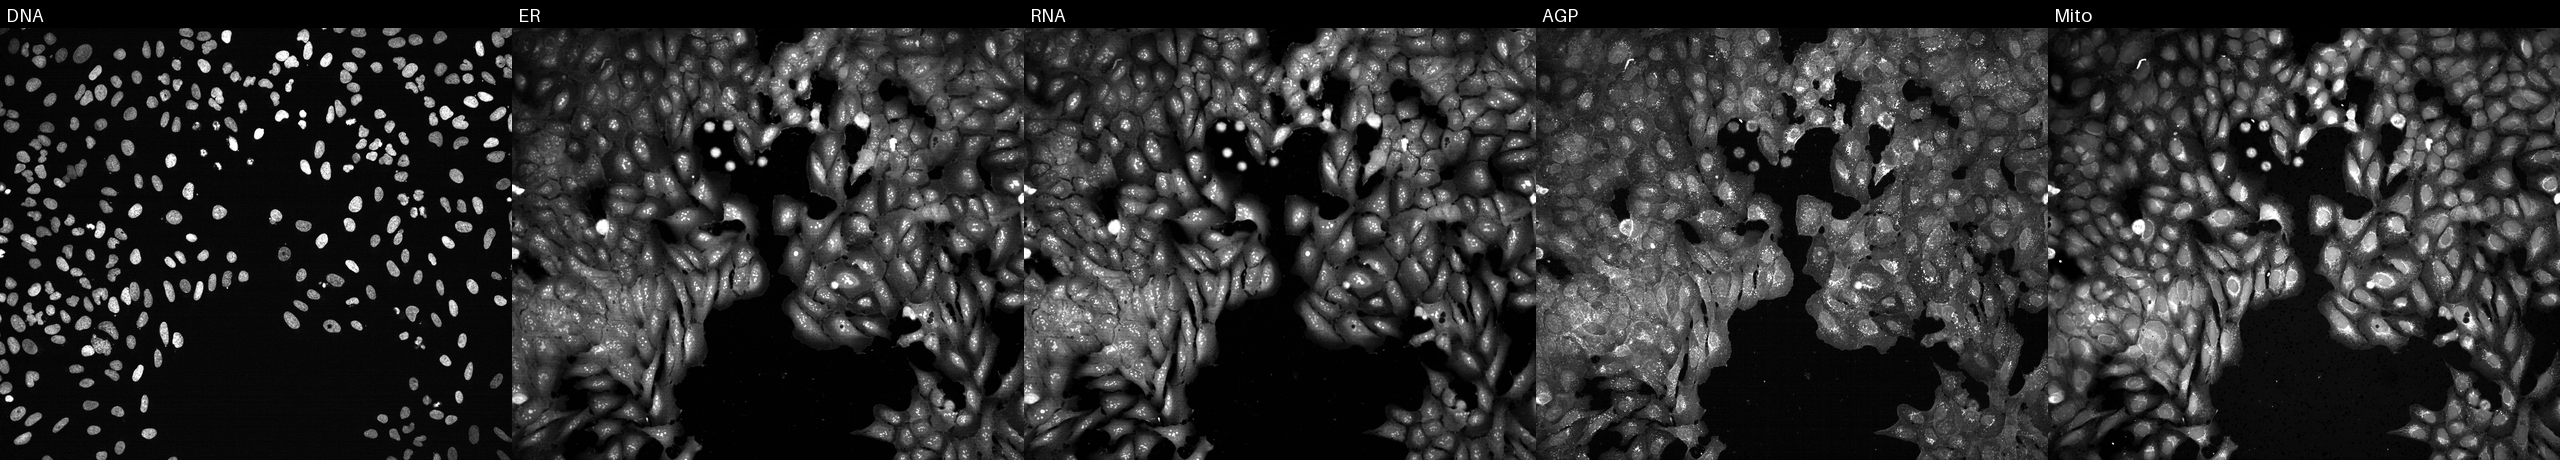
Five-channel Cell Painting image of U2OS cells following CRISPR knockout of NPL. Panels show, left to right, DNA (nuclei); ER (endoplasmic reticulum); RNA (nucleoli and cytoplasmic RNA); AGP (actin cytoskeleton, Golgi, and plasma membrane); Mito (mitochondria).